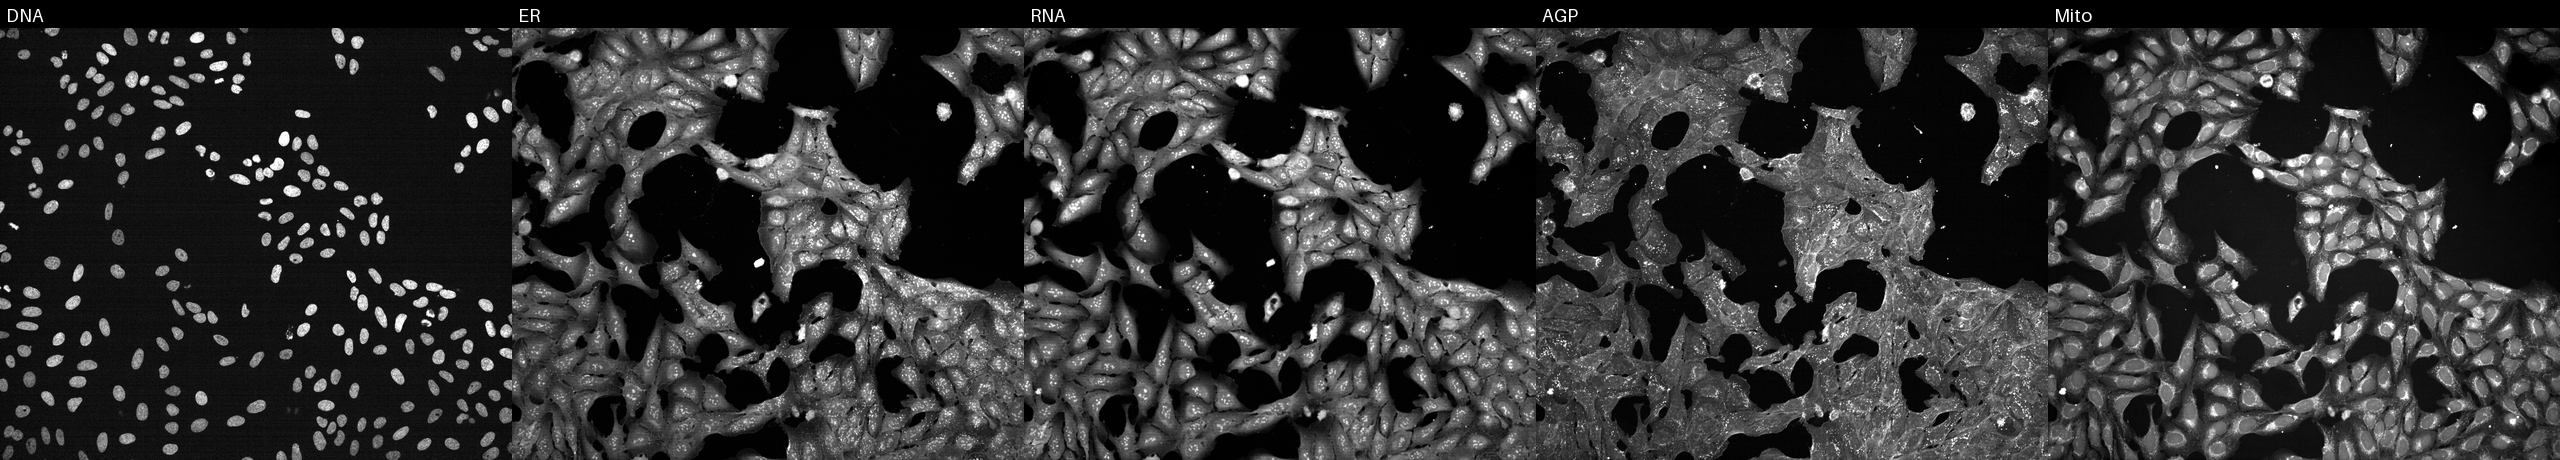
Five-channel Cell Painting image of U2OS cells treated with a small-molecule compound (InChIKey DJKJVWJQAVGLHJ-UHFFFAOYSA-N) [SMILES: N=c1nc(N2CCNCC2)c2c([nH]1)C1=C(CC2)OC2CCCCC12]. Channels (left→right): Hoechst 33342, concanavalin A, SYTO 14, phalloidin and WGA, MitoTracker.